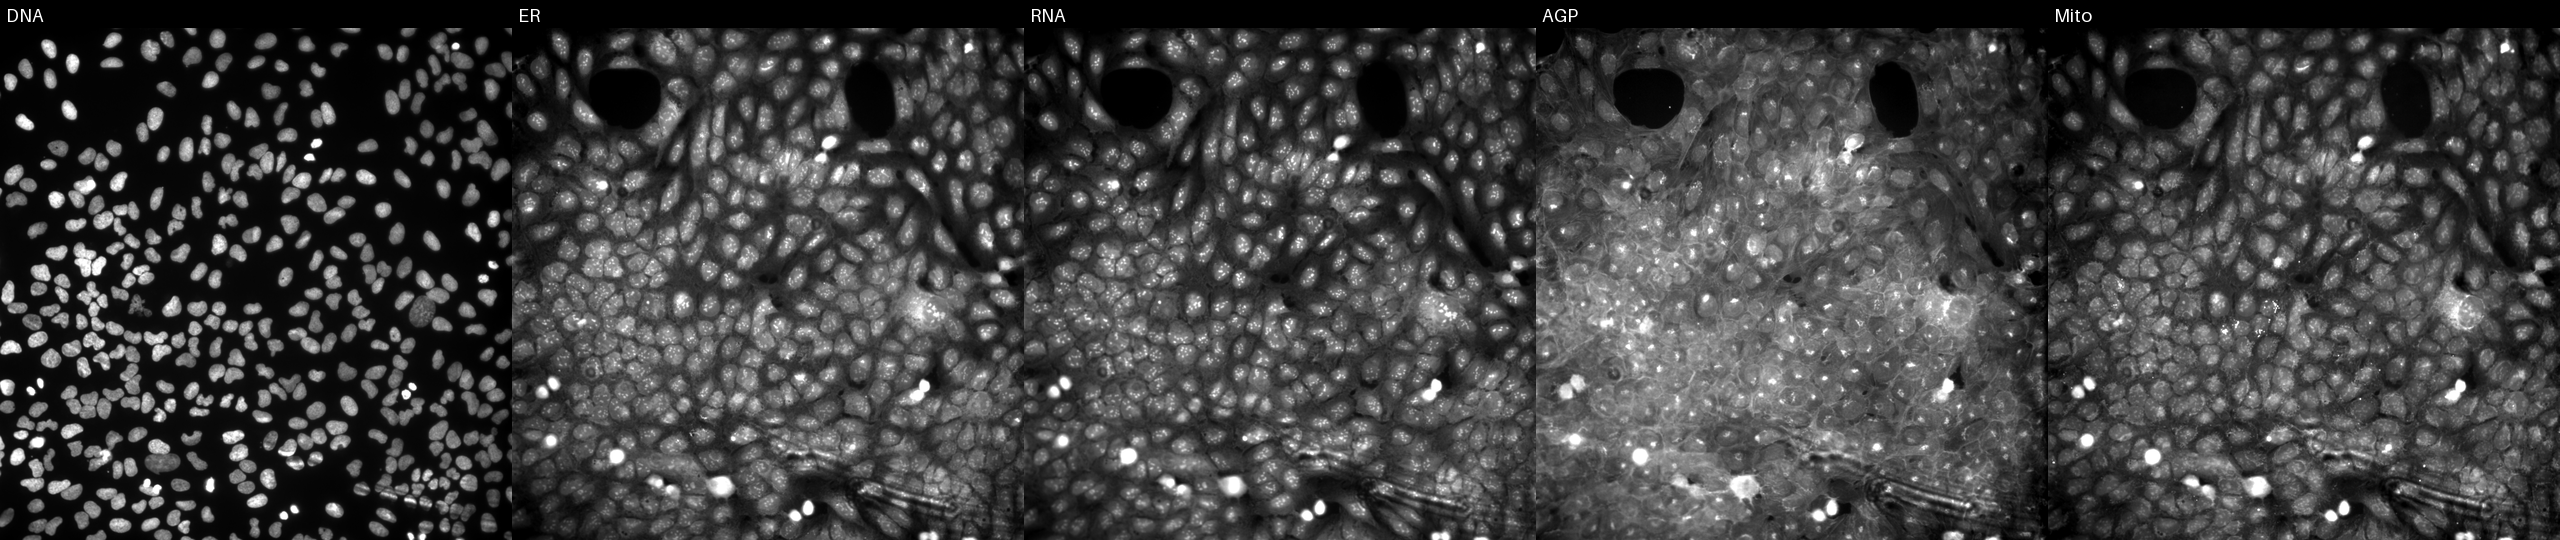
High-content fluorescence microscopy (Cell Painting). Cell line: U2OS. Perturbation: perturbed with a small-molecule compound (JUMP id JCP2022_059034). From left to right: Hoechst 33342, concanavalin A, SYTO 14, phalloidin and WGA, MitoTracker. Source 9, plate GR00003382, well AF11.